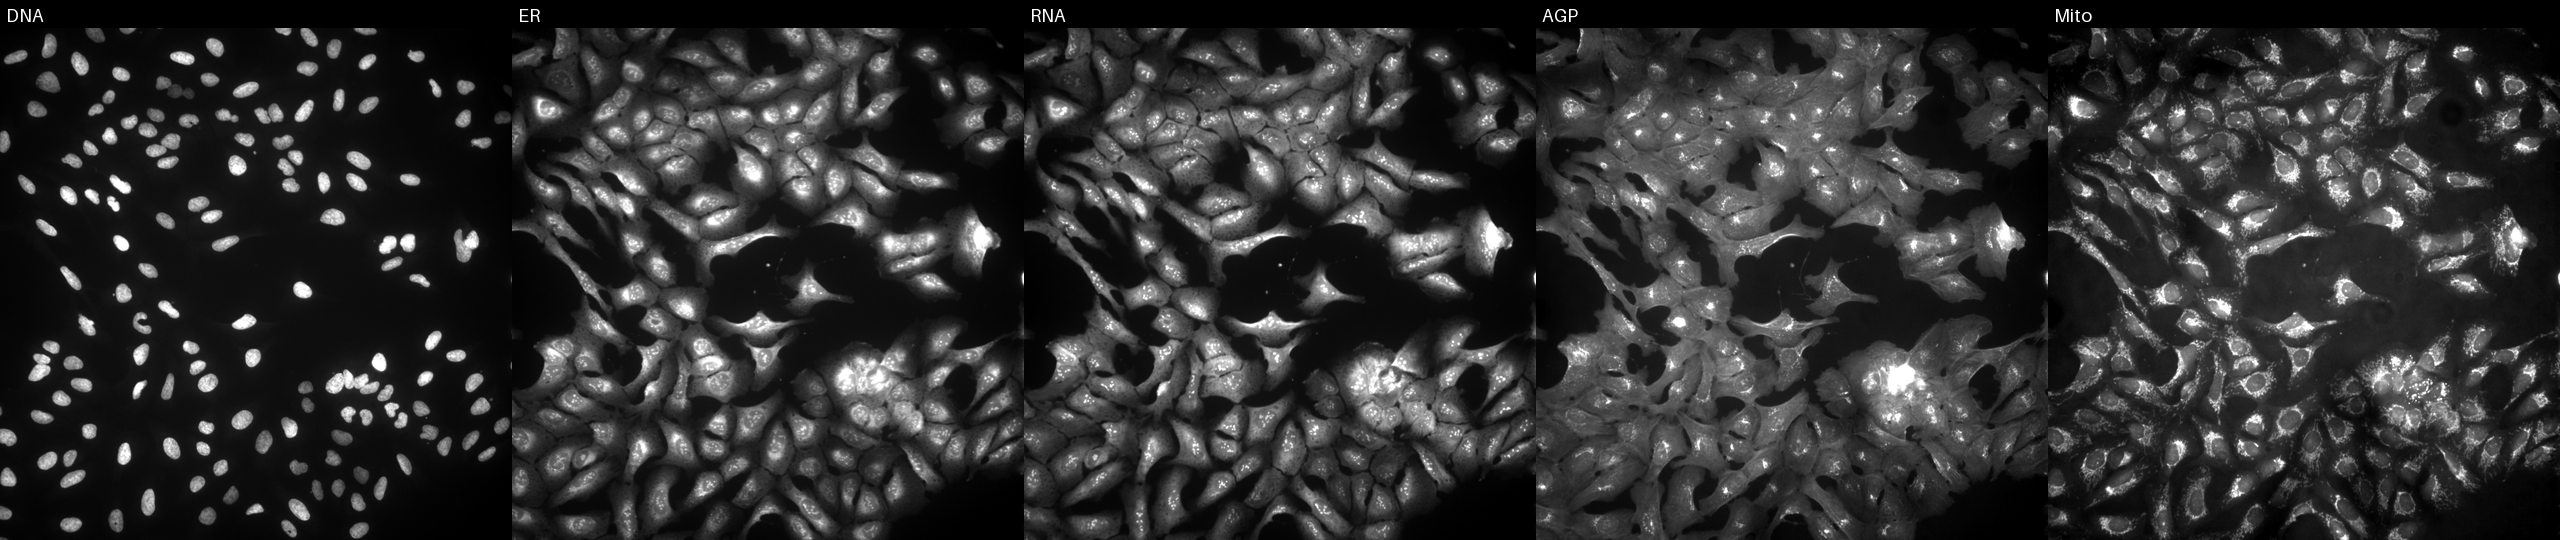
High-content fluorescence microscopy (Cell Painting). Cell line: U2OS. Perturbation: overexpressing NUF2 via ORF transduction (JUMP id JCP2022_904005). Panels show, left to right, DNA, ER, RNA, AGP, and Mito.